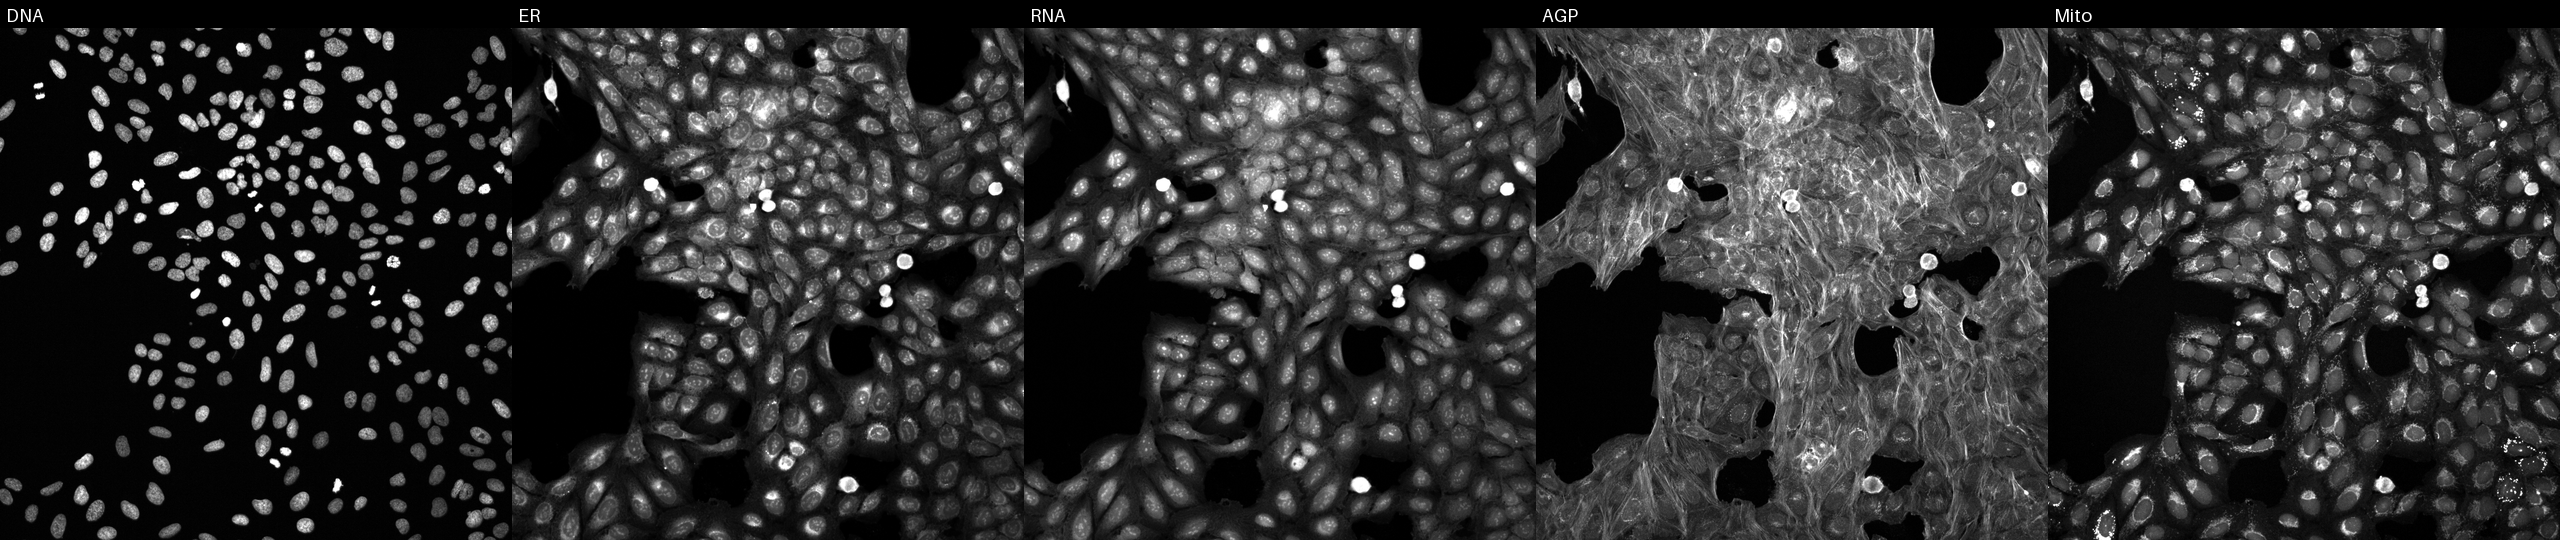
U2OS cells, Cell Painting assay, perturbed with a small-molecule compound (JUMP id JCP2022_059103). Panels show, left to right, DNA (nuclei); ER (endoplasmic reticulum); RNA (nucleoli and cytoplasmic RNA); AGP (actin cytoskeleton, Golgi, and plasma membrane); Mito (mitochondria). Each panel is percentile-stretched 16-bit fluorescence.